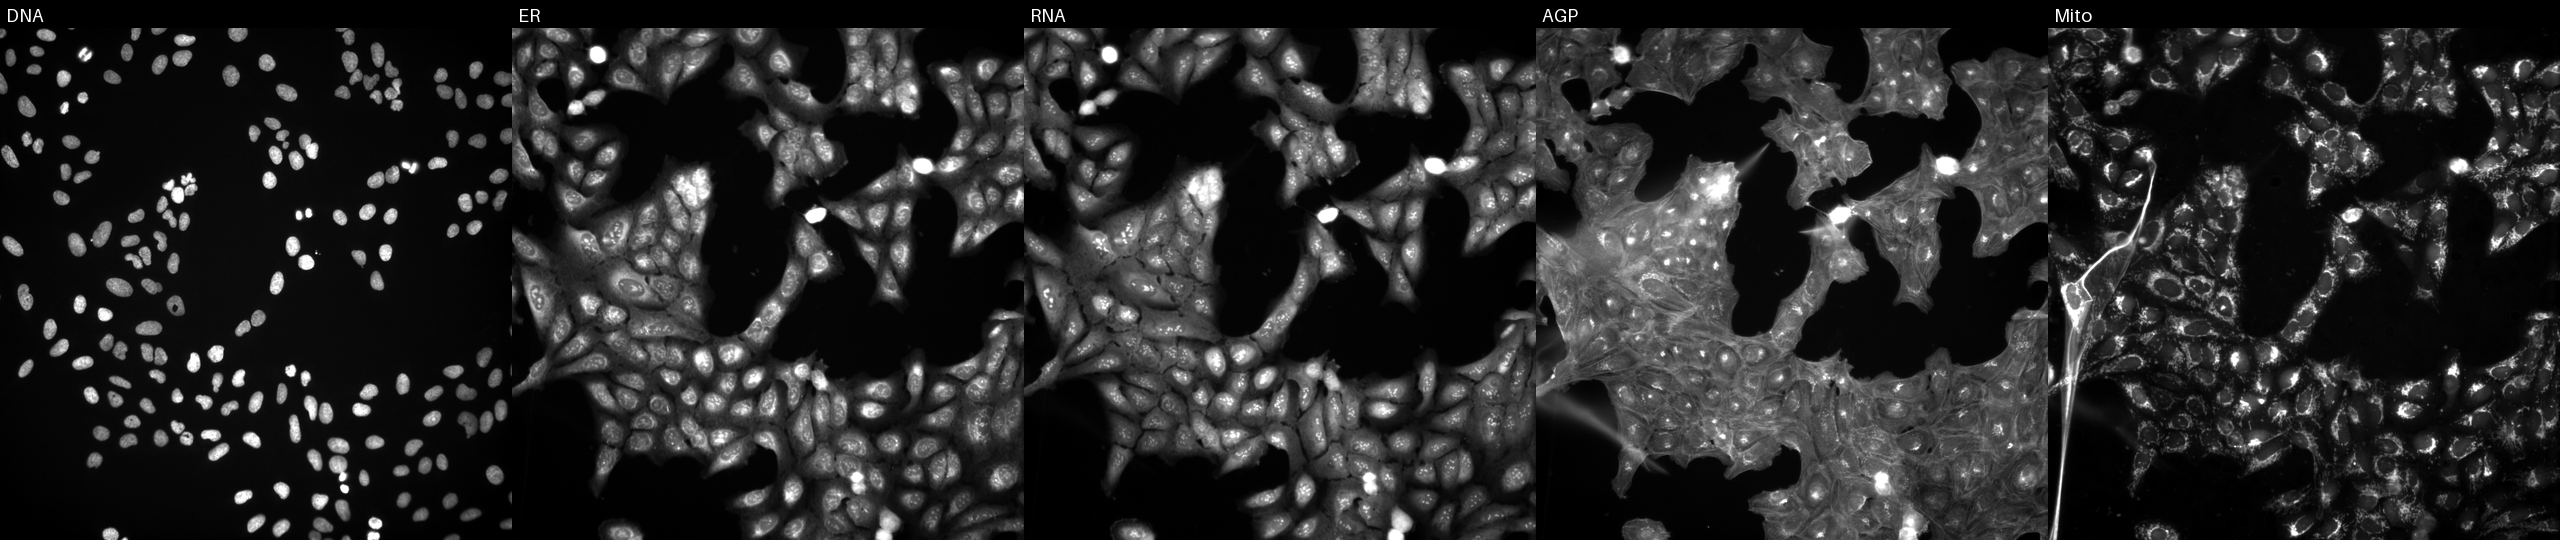
U2OS cells, Cell Painting assay, treated with a small-molecule compound. Channels (left→right): Hoechst 33342, concanavalin A, SYTO 14, phalloidin and WGA, MitoTracker. Each panel is percentile-stretched 16-bit fluorescence.